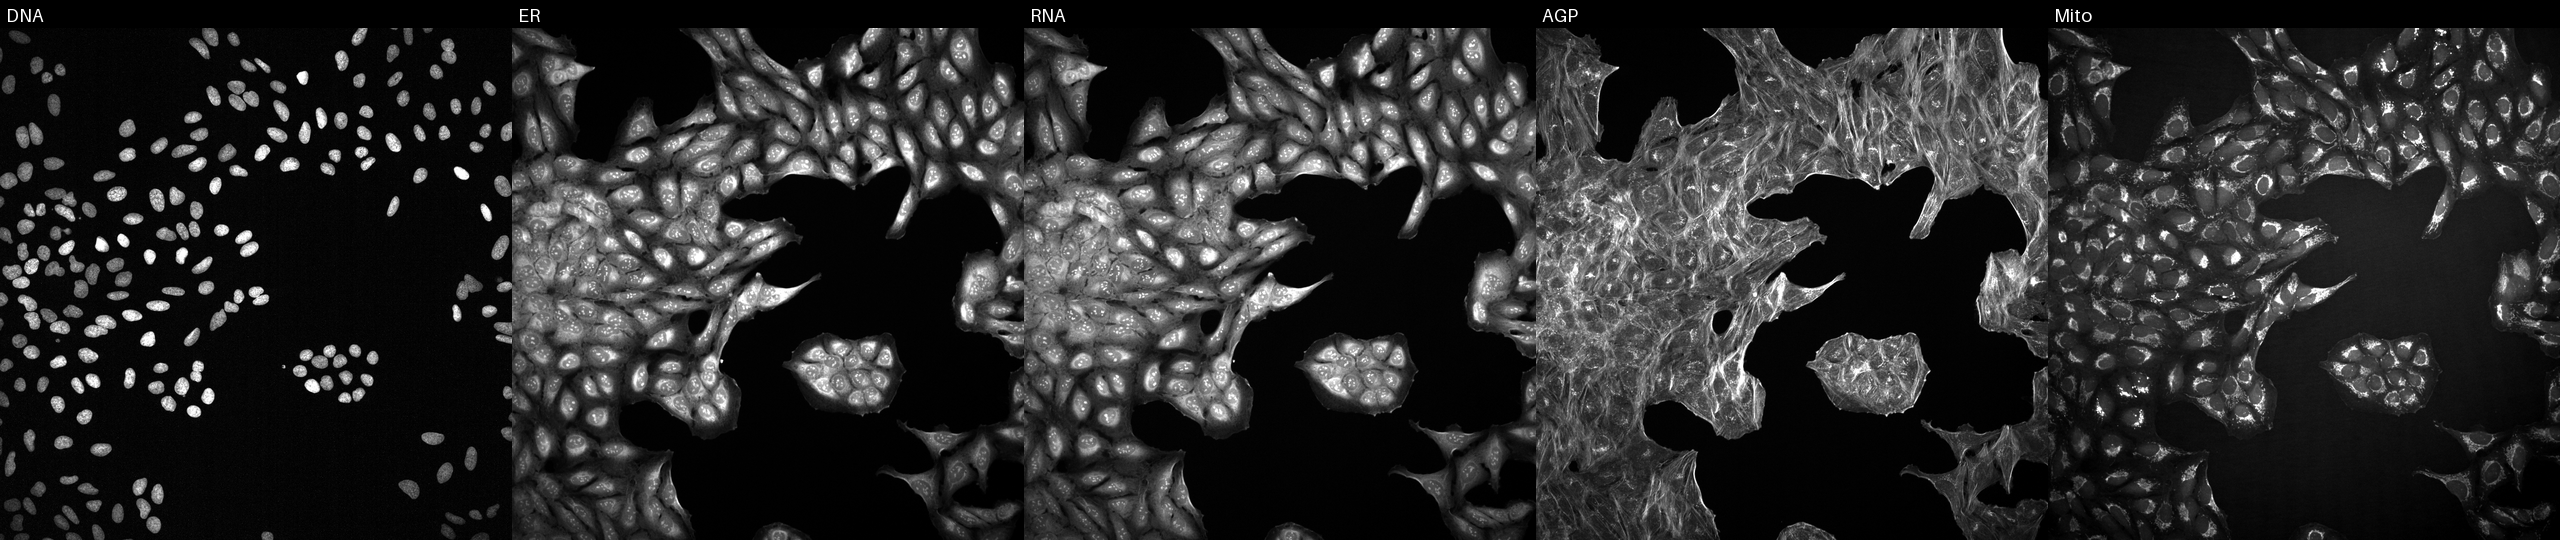
JUMP Cell Painting — TARGET2 plate. U2OS cells exposed to a small-molecule compound (InChIKey PZBPKYOVPCNPJY-UHFFFAOYSA-N). From left to right: DNA, ER, RNA, AGP, and Mito. Source 2, plate 1053600674, well J10.